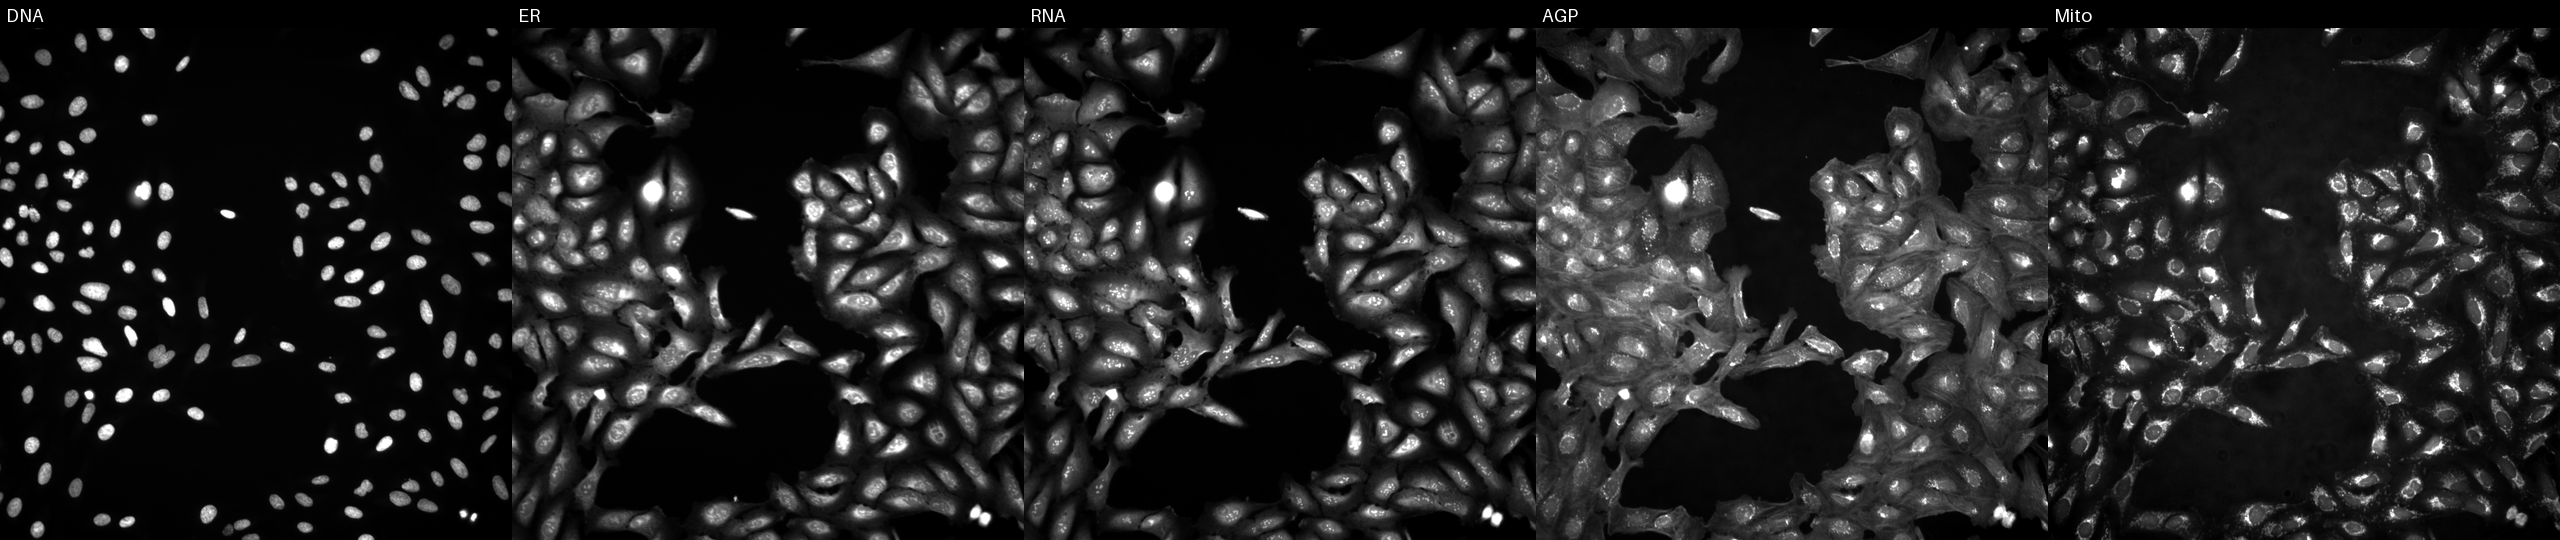
From left to right: DNA (nuclei); ER (endoplasmic reticulum); RNA (nucleoli and cytoplasmic RNA); AGP (actin cytoskeleton, Golgi, and plasma membrane); Mito (mitochondria). U2OS osteosarcoma cells in an empty control well (no perturbation) (JUMP id JCP2022_999999). Cell Painting assay, JUMP-CP dataset. Source 4, plate BR00124793, well K11.